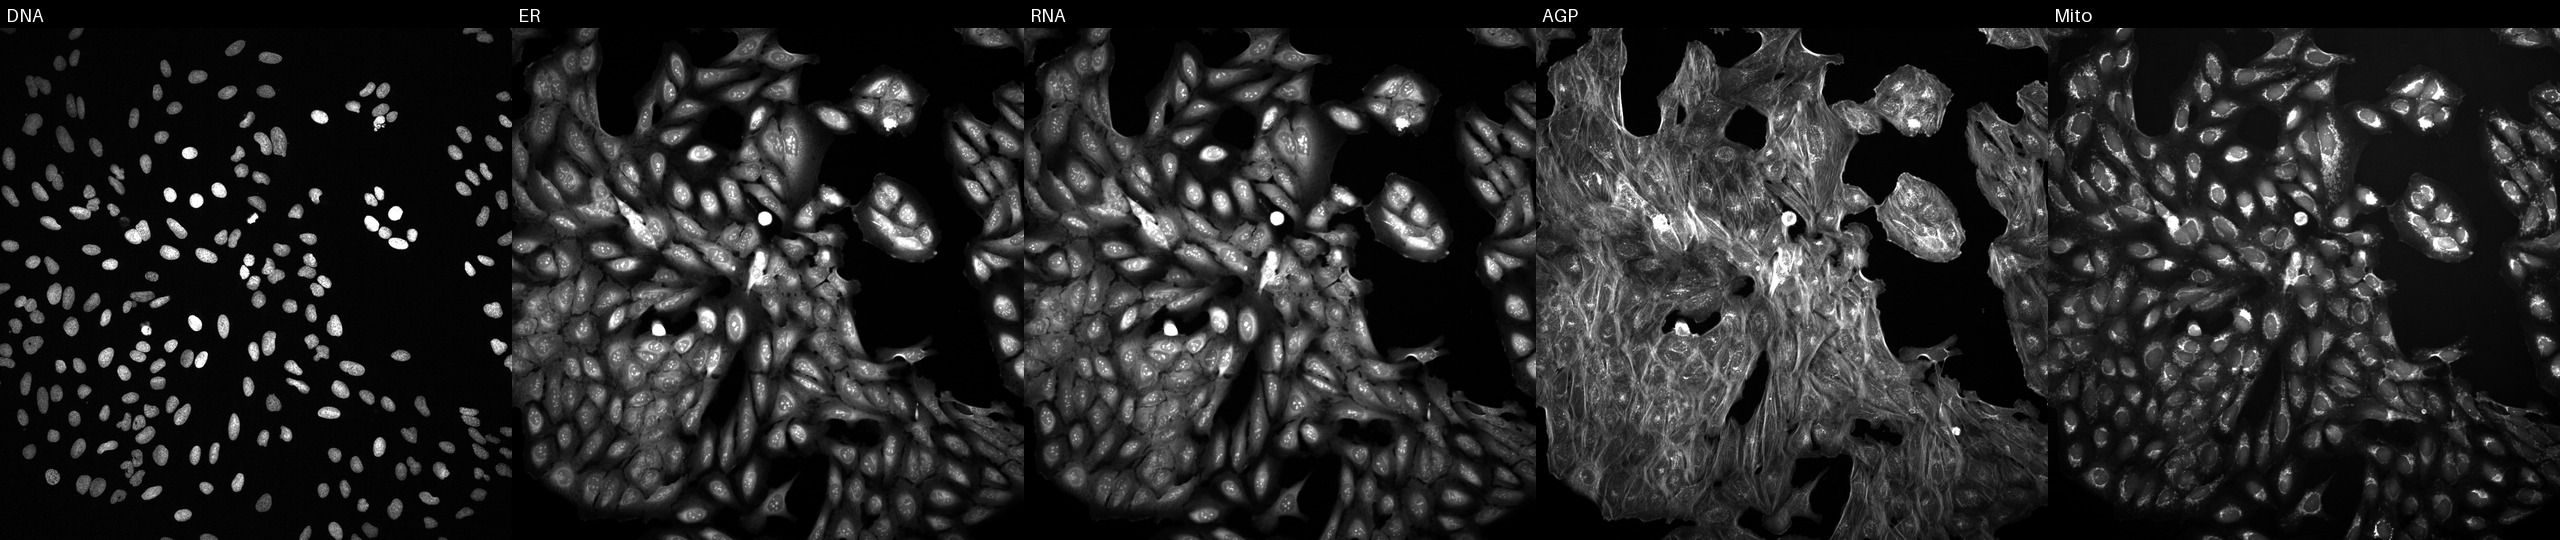
JUMP Cell Painting — TARGET2 plate. U2OS cells perturbed with a small-molecule compound. From left to right: DNA, ER, RNA, AGP, and Mito. Source 2, plate 1053597936, well K09.